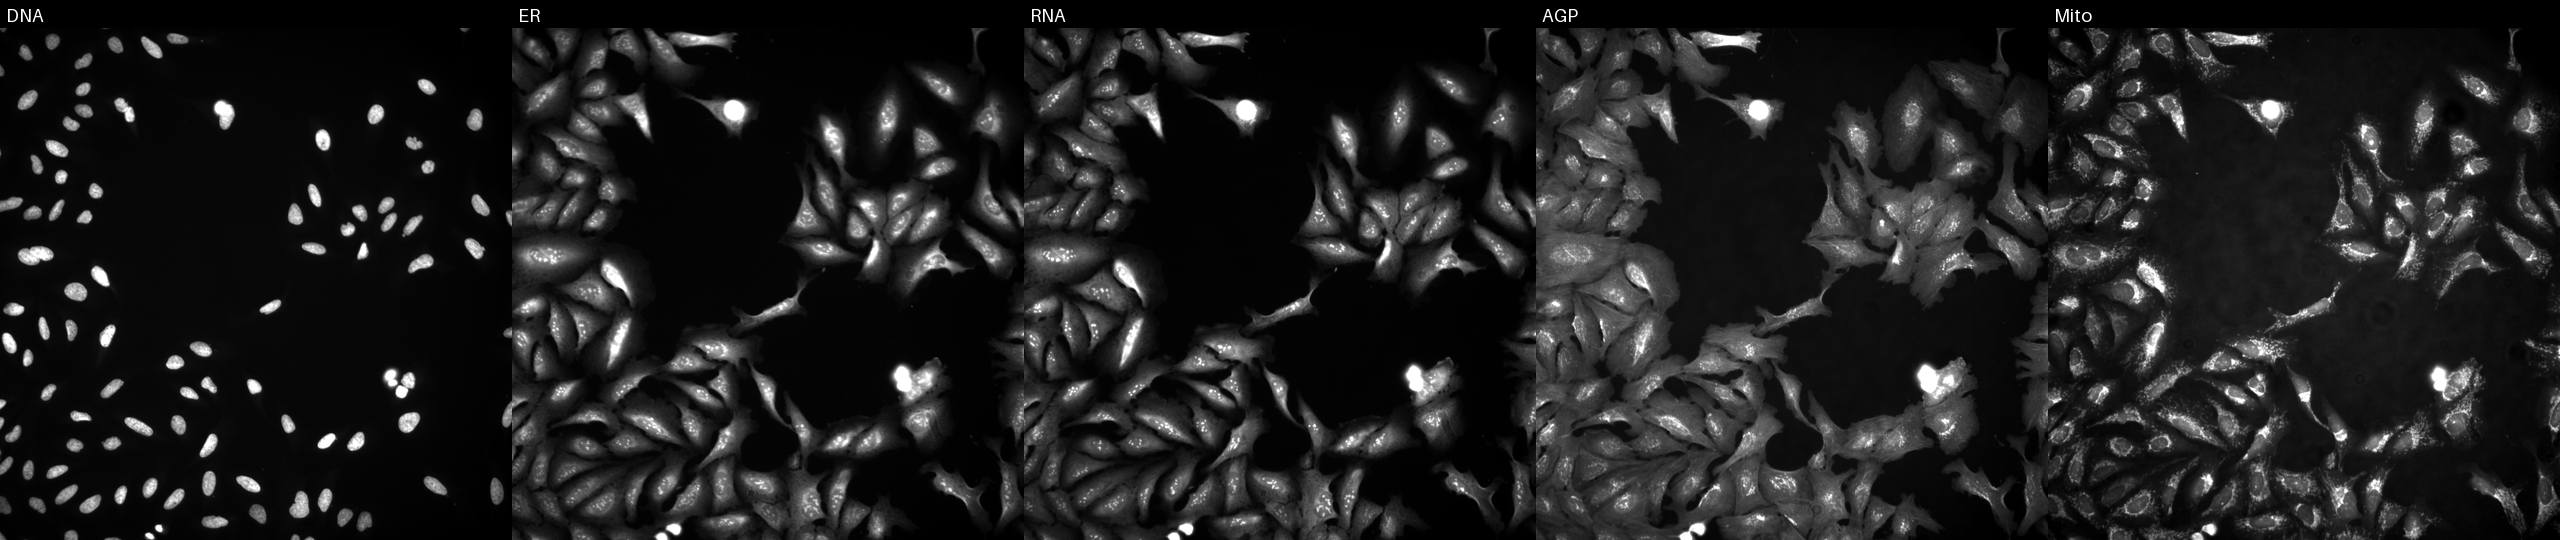
JUMP Cell Painting — ORF plate. U2OS cells overexpressing ACTA2 via ORF transduction. The five panels, left to right, show DNA (nuclei); ER (endoplasmic reticulum); RNA (nucleoli and cytoplasmic RNA); AGP (actin cytoskeleton, Golgi, and plasma membrane); Mito (mitochondria).